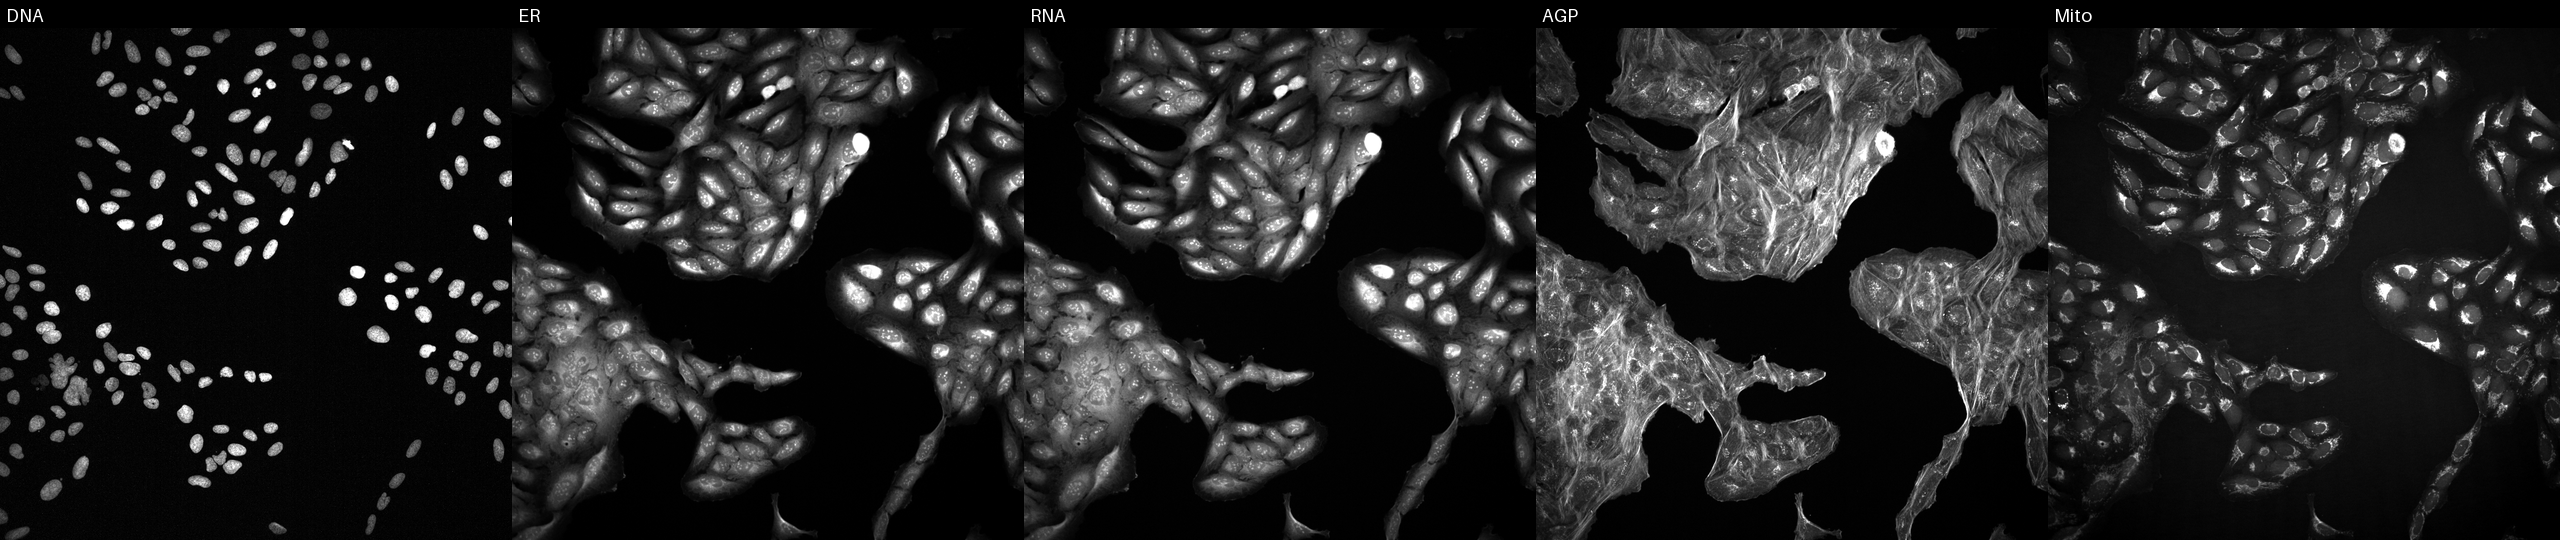
U2OS cells, Cell Painting assay, treated with a small-molecule compound (InChIKey NGMJJGDIBMUKHV-UHFFFAOYSA-N) (JUMP id JCP2022_058840). The five panels, left to right, show DNA (nuclei); ER (endoplasmic reticulum); RNA (nucleoli and cytoplasmic RNA); AGP (actin cytoskeleton, Golgi, and plasma membrane); Mito (mitochondria). Each panel is percentile-stretched 16-bit fluorescence.